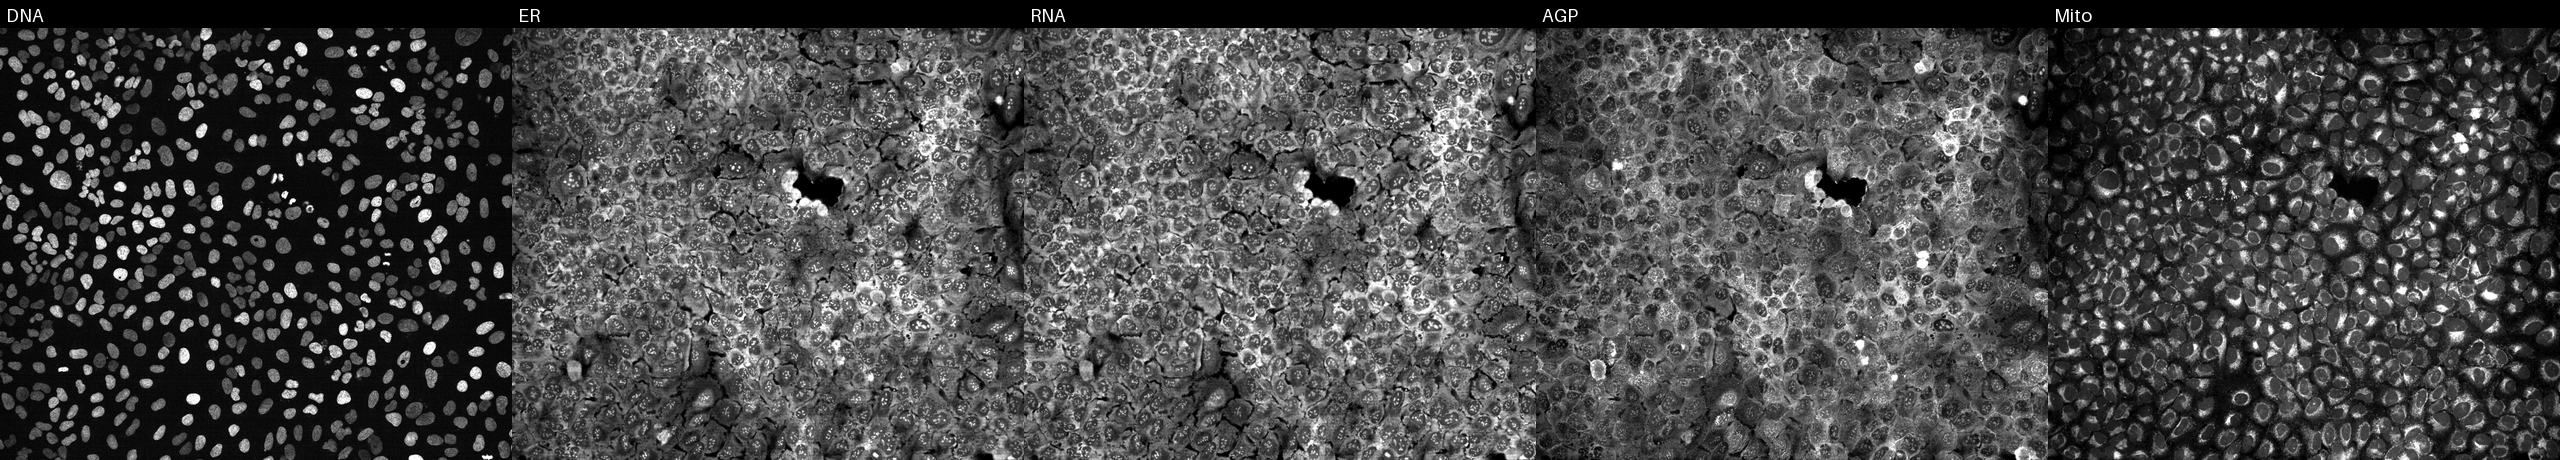
Five-channel Cell Painting image of U2OS cells with ATP5C1 knocked out by CRISPR (JUMP id JCP2022_800722). Panels show, left to right, DNA (nuclei); ER (endoplasmic reticulum); RNA (nucleoli and cytoplasmic RNA); AGP (actin cytoskeleton, Golgi, and plasma membrane); Mito (mitochondria).